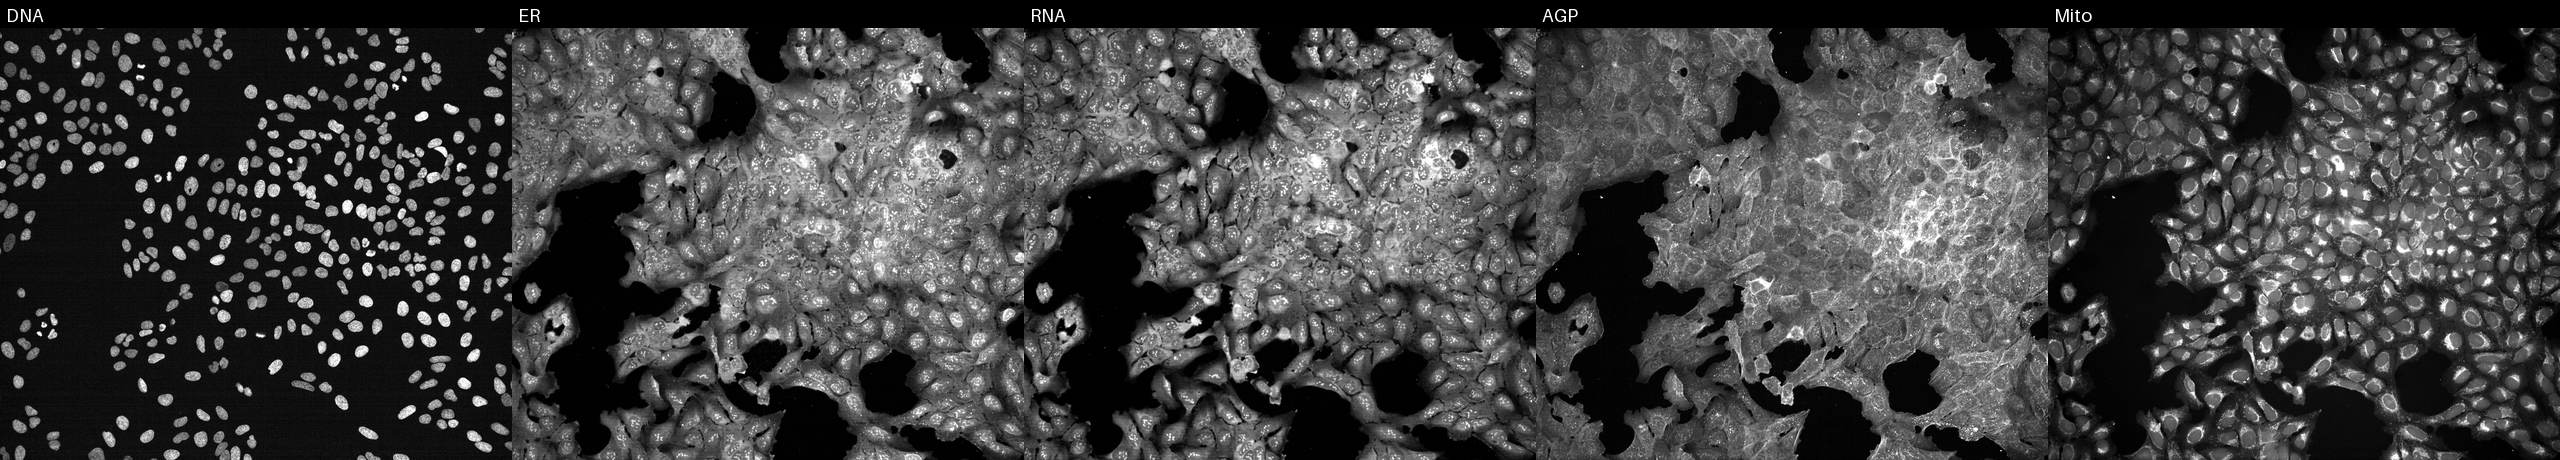
From left to right: DNA, ER, RNA, AGP, and Mito. U2OS osteosarcoma cells treated with DMSO vehicle only (negative control). Cell Painting assay, JUMP-CP dataset. Source 7, plate CP3-SC1-25, well C09.